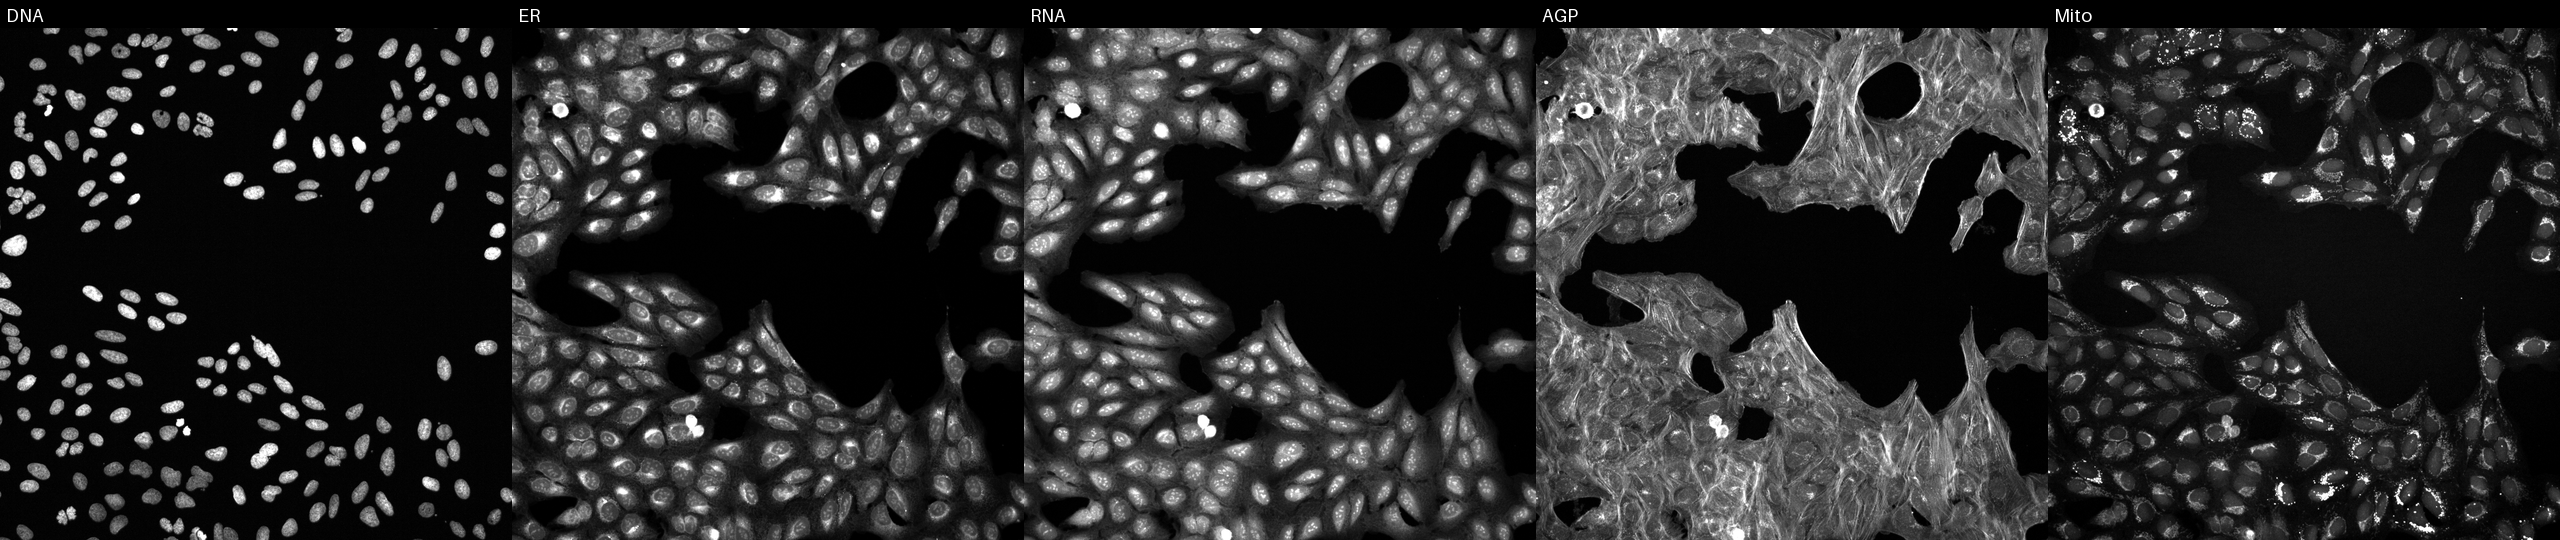
Channels (left→right): DNA (nuclei); ER (endoplasmic reticulum); RNA (nucleoli and cytoplasmic RNA); AGP (actin cytoskeleton, Golgi, and plasma membrane); Mito (mitochondria). U2OS osteosarcoma cells treated with DMSO vehicle only (negative control) (JUMP id JCP2022_033924). Cell Painting assay, JUMP-CP dataset. Source 6, plate 110000293083, well B23.